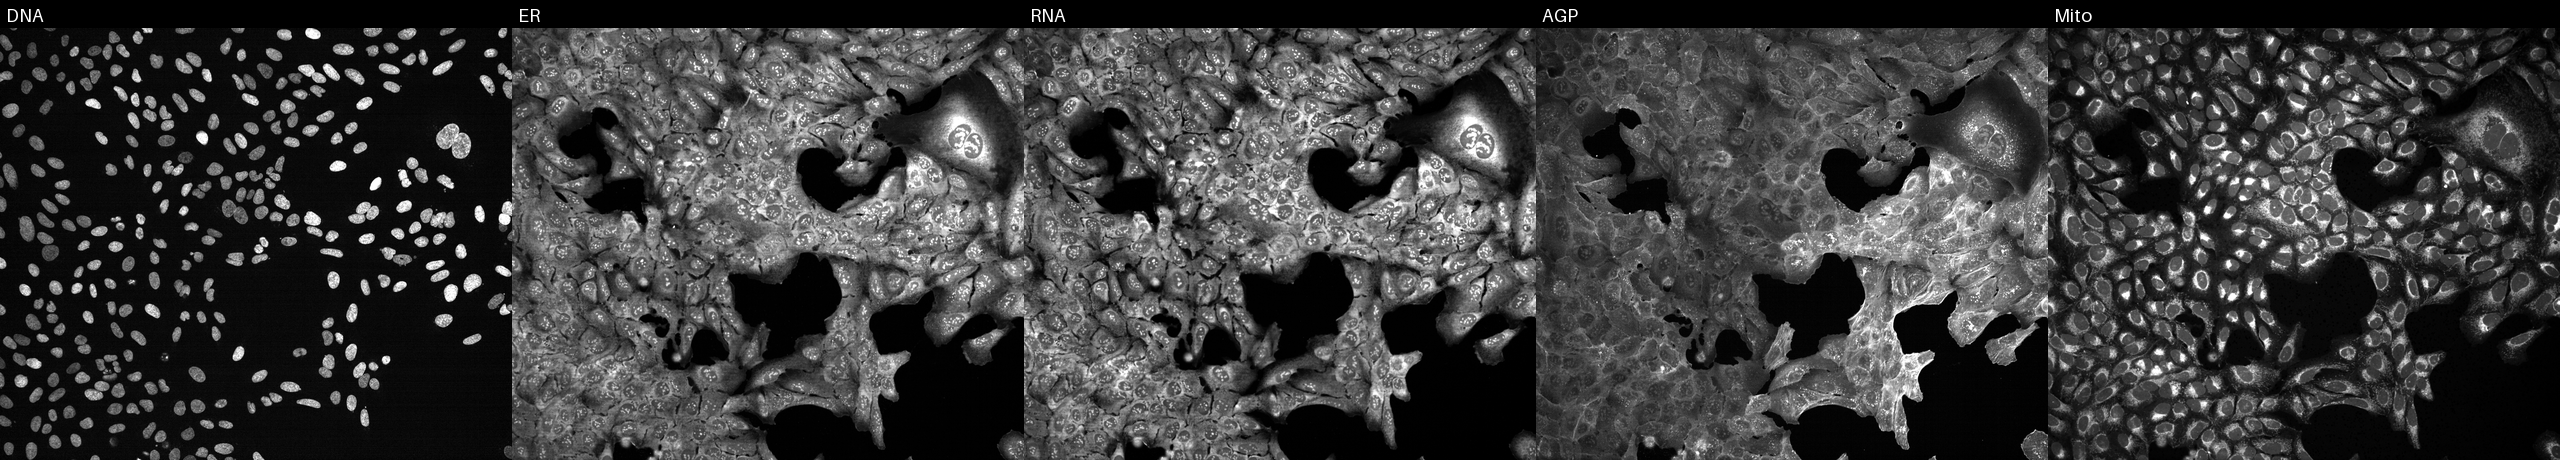
JUMP Cell Painting — CRISPR plate. U2OS cells CRISPR-edited to disrupt ELF3 (JUMP id JCP2022_802089). From left to right: DNA, ER, RNA, AGP, and Mito. Source 13, plate CP-CC9-R6-19, well J14.